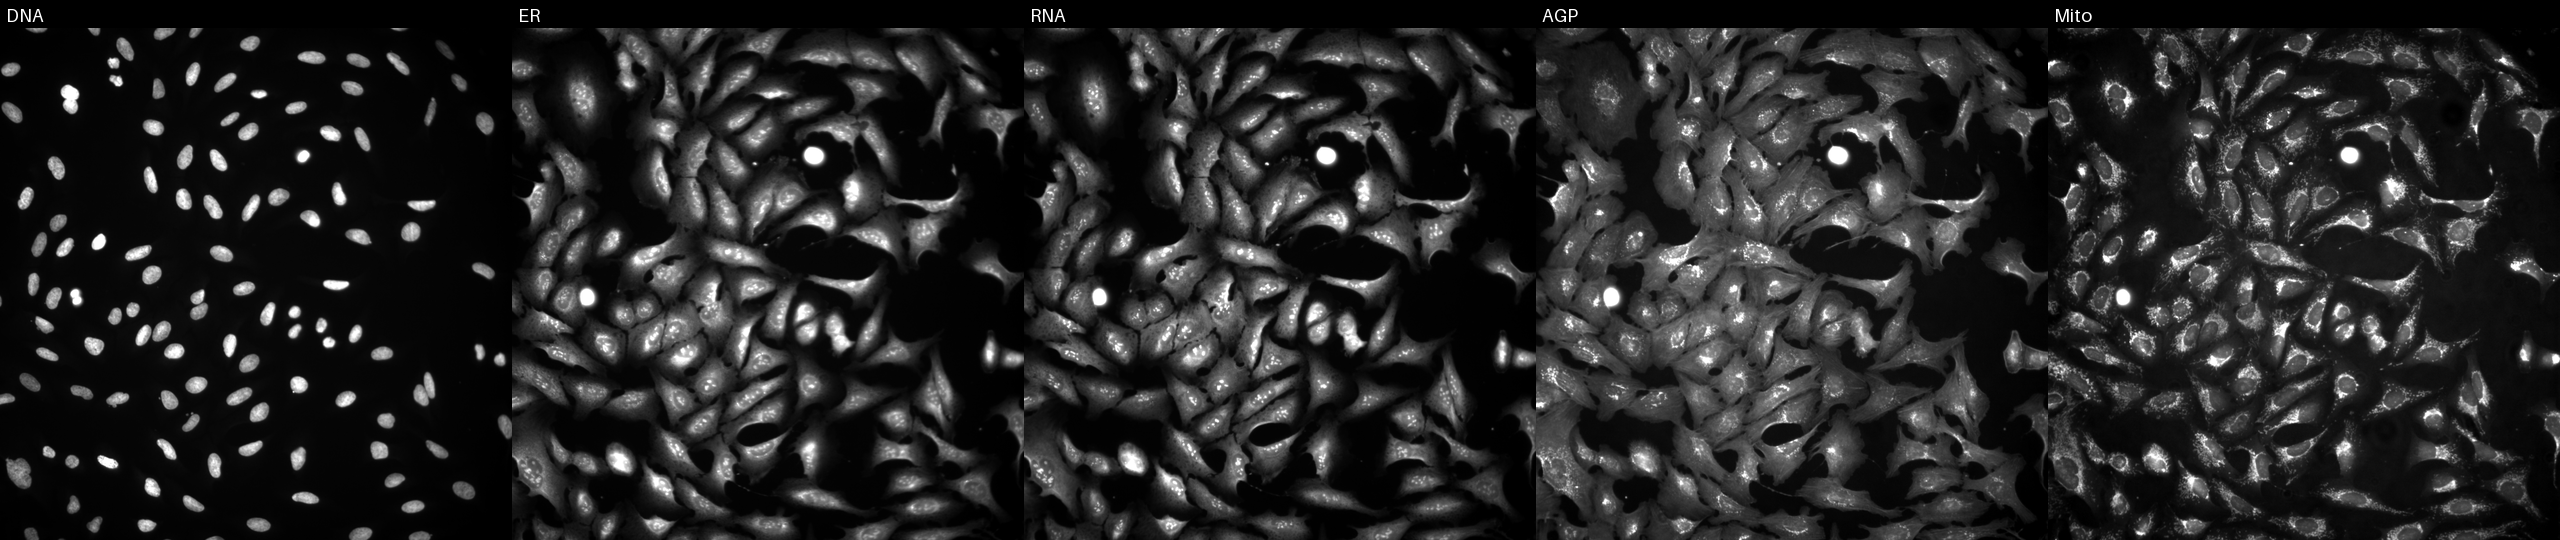
Five-channel Cell Painting image of U2OS cells overexpressing B4GALT3 via ORF transduction (JUMP id JCP2022_901859). Channels (left→right): Hoechst 33342, concanavalin A, SYTO 14, phalloidin and WGA, MitoTracker.